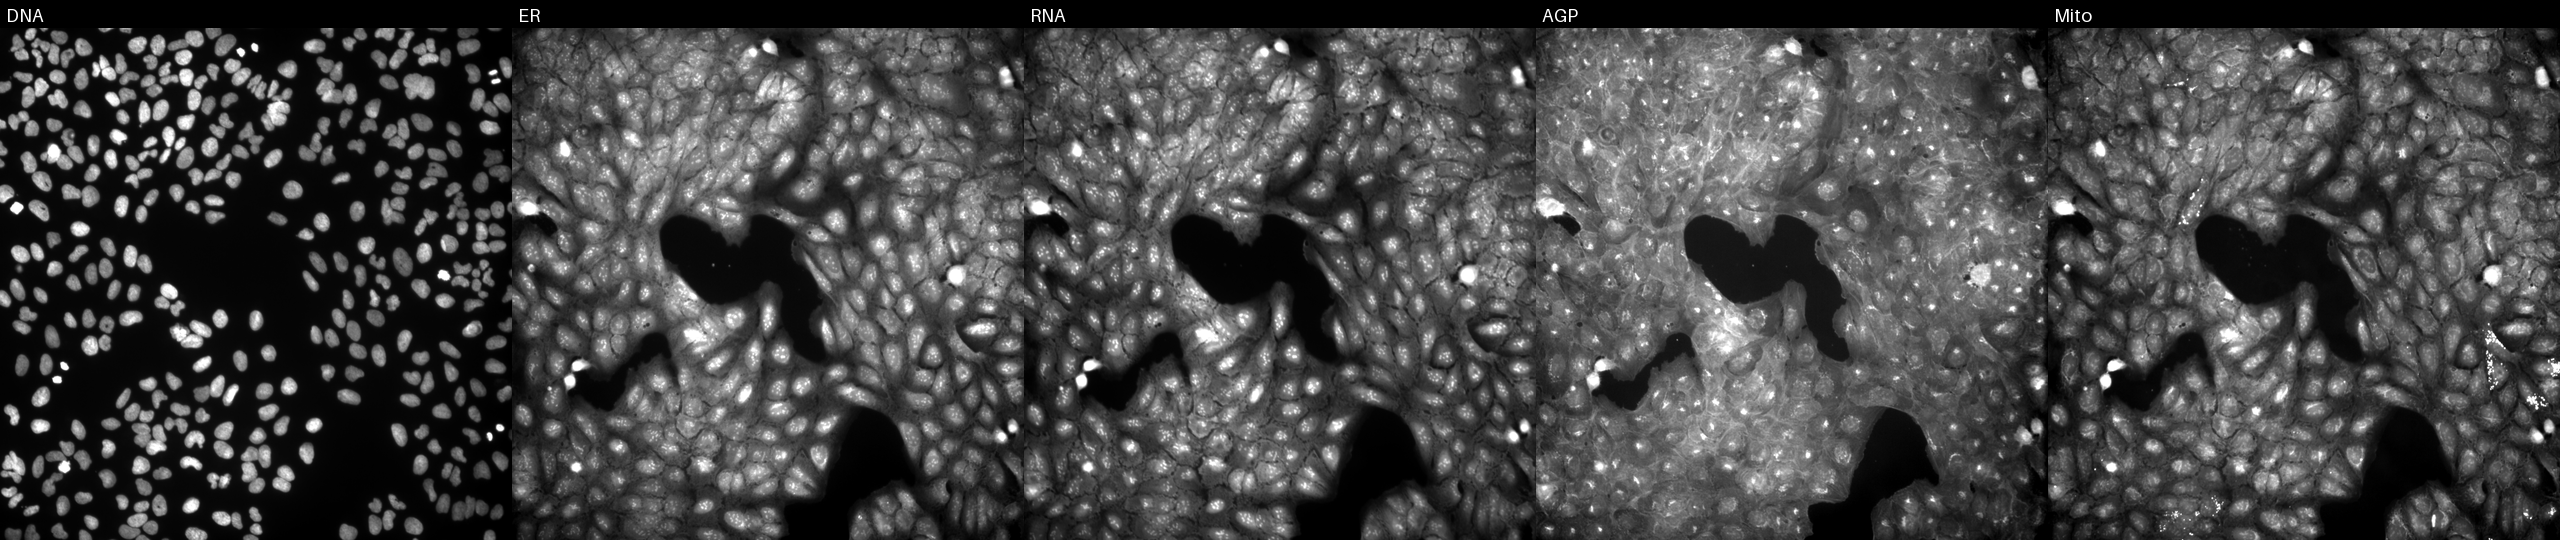
The five panels, left to right, show Hoechst 33342, concanavalin A, SYTO 14, phalloidin and WGA, MitoTracker. U2OS osteosarcoma cells exposed to a small-molecule compound (InChIKey FAQYYKMYIKNIFN-UHFFFAOYSA-N) (JUMP id JCP2022_019433). Cell Painting assay, JUMP-CP dataset.